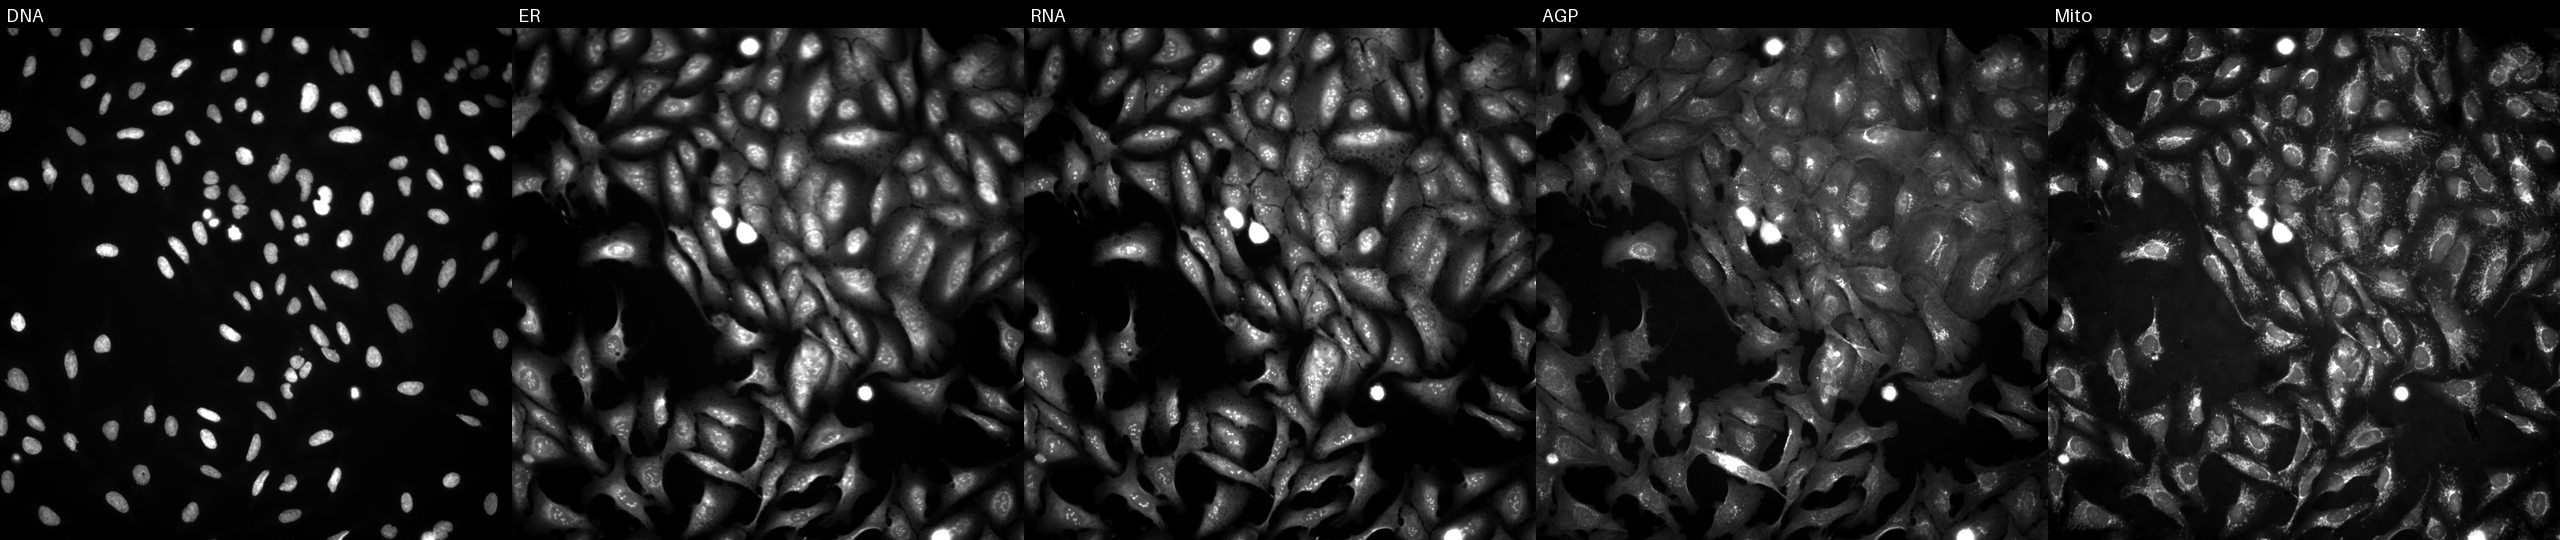
This image strip shows the five Cell Painting channels for a single field of U2OS cells with USP1 overexpressed (ORF). The five panels, left to right, show DNA, ER, RNA, AGP, and Mito. Source 4, plate BR00124787, well B13.